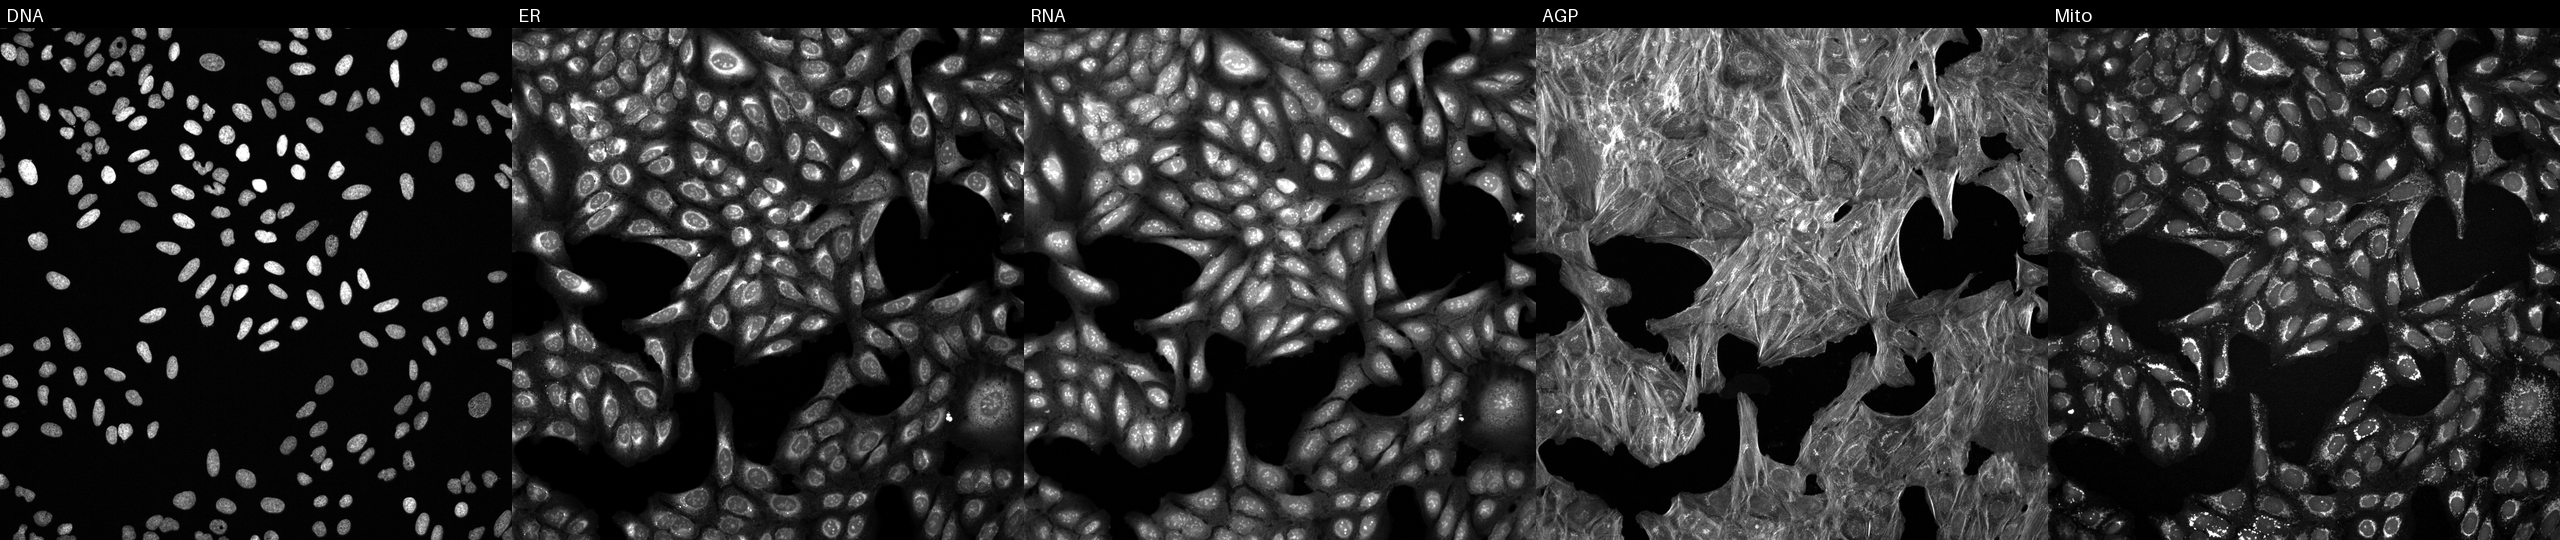
Channels (left→right): DNA, ER, RNA, AGP, and Mito. U2OS osteosarcoma cells perturbed with a small-molecule compound (InChIKey LOPGQWNOWKRKCO-UHFFFAOYSA-N). Cell Painting assay, JUMP-CP dataset. Source 6, plate 110000293082, well I16.